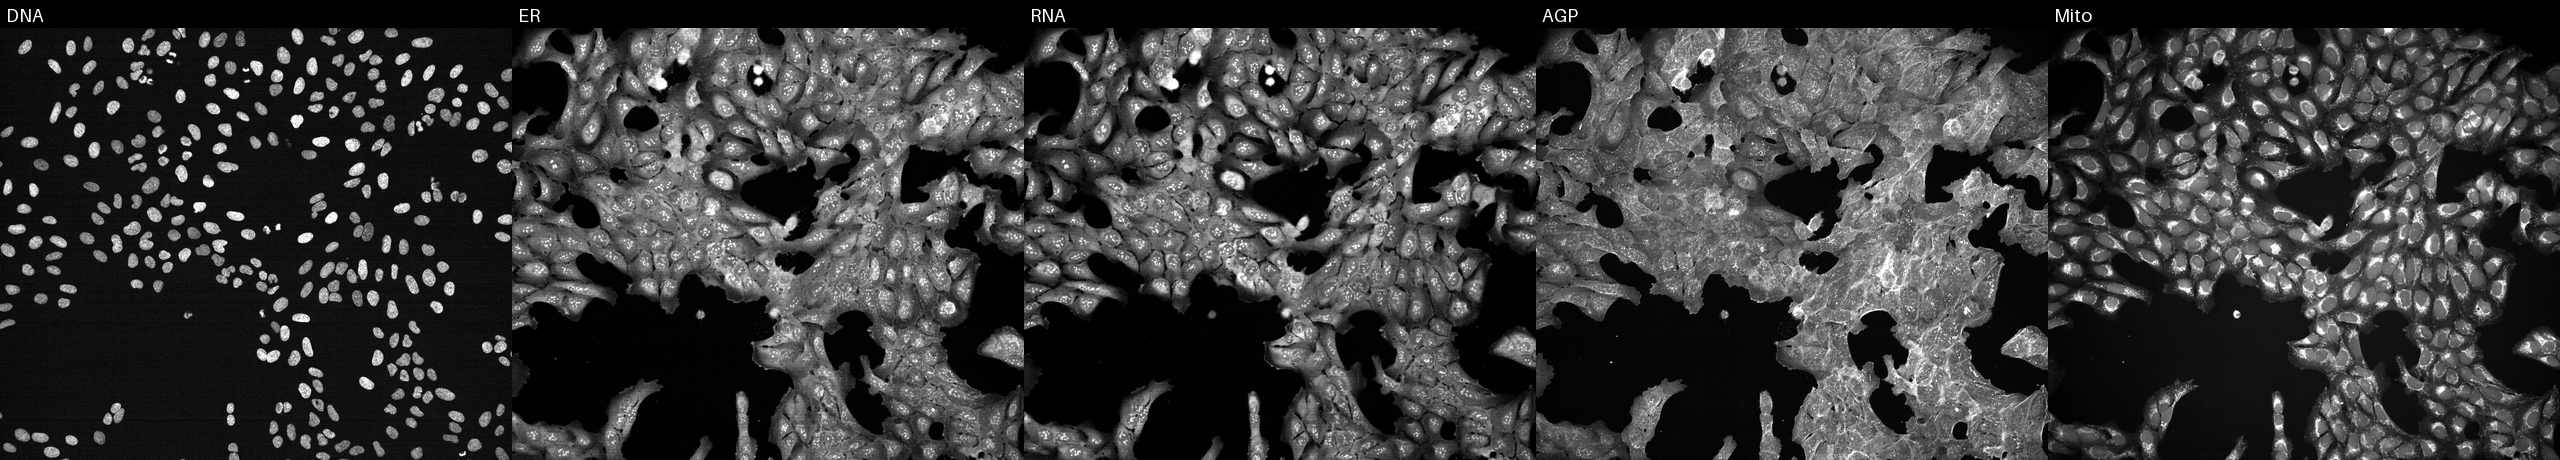
From left to right: Hoechst 33342, concanavalin A, SYTO 14, phalloidin and WGA, MitoTracker. U2OS osteosarcoma cells treated with DMSO vehicle only (negative control) (JUMP id JCP2022_033924). Cell Painting assay, JUMP-CP dataset.